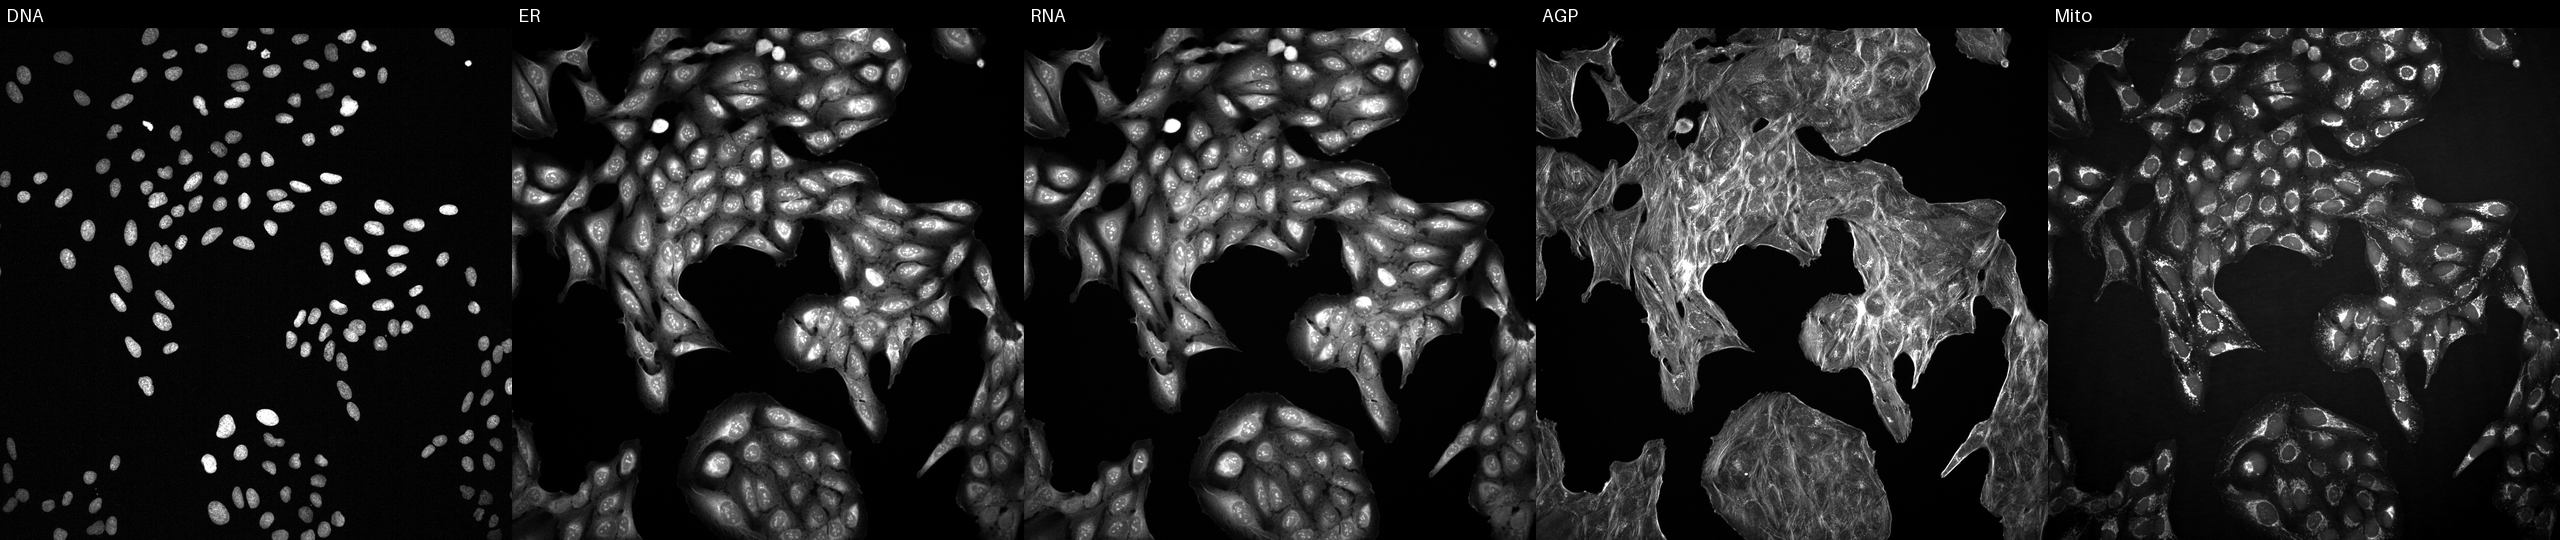
Five-channel Cell Painting image of U2OS cells with an unidentified perturbation (not annotated in JUMP metadata). From left to right: Hoechst 33342, concanavalin A, SYTO 14, phalloidin and WGA, MitoTracker. Source 2, plate 1053601756, well L10.